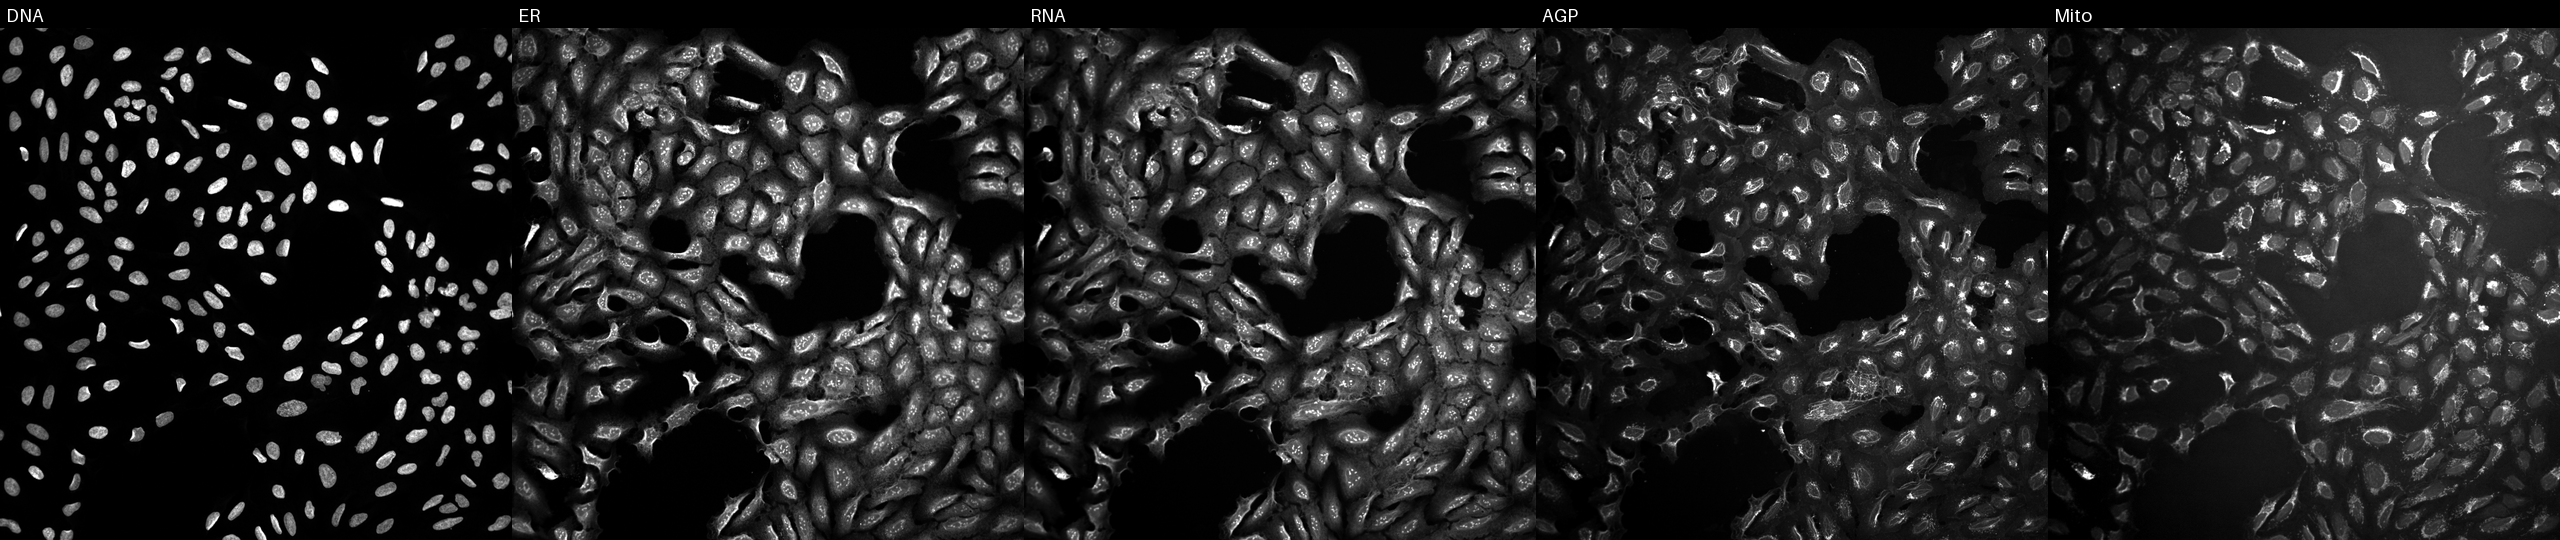
Panels show, left to right, Hoechst 33342, concanavalin A, SYTO 14, phalloidin and WGA, MitoTracker. U2OS osteosarcoma cells perturbed with a small-molecule compound (JUMP id JCP2022_002206). Cell Painting assay, JUMP-CP dataset.